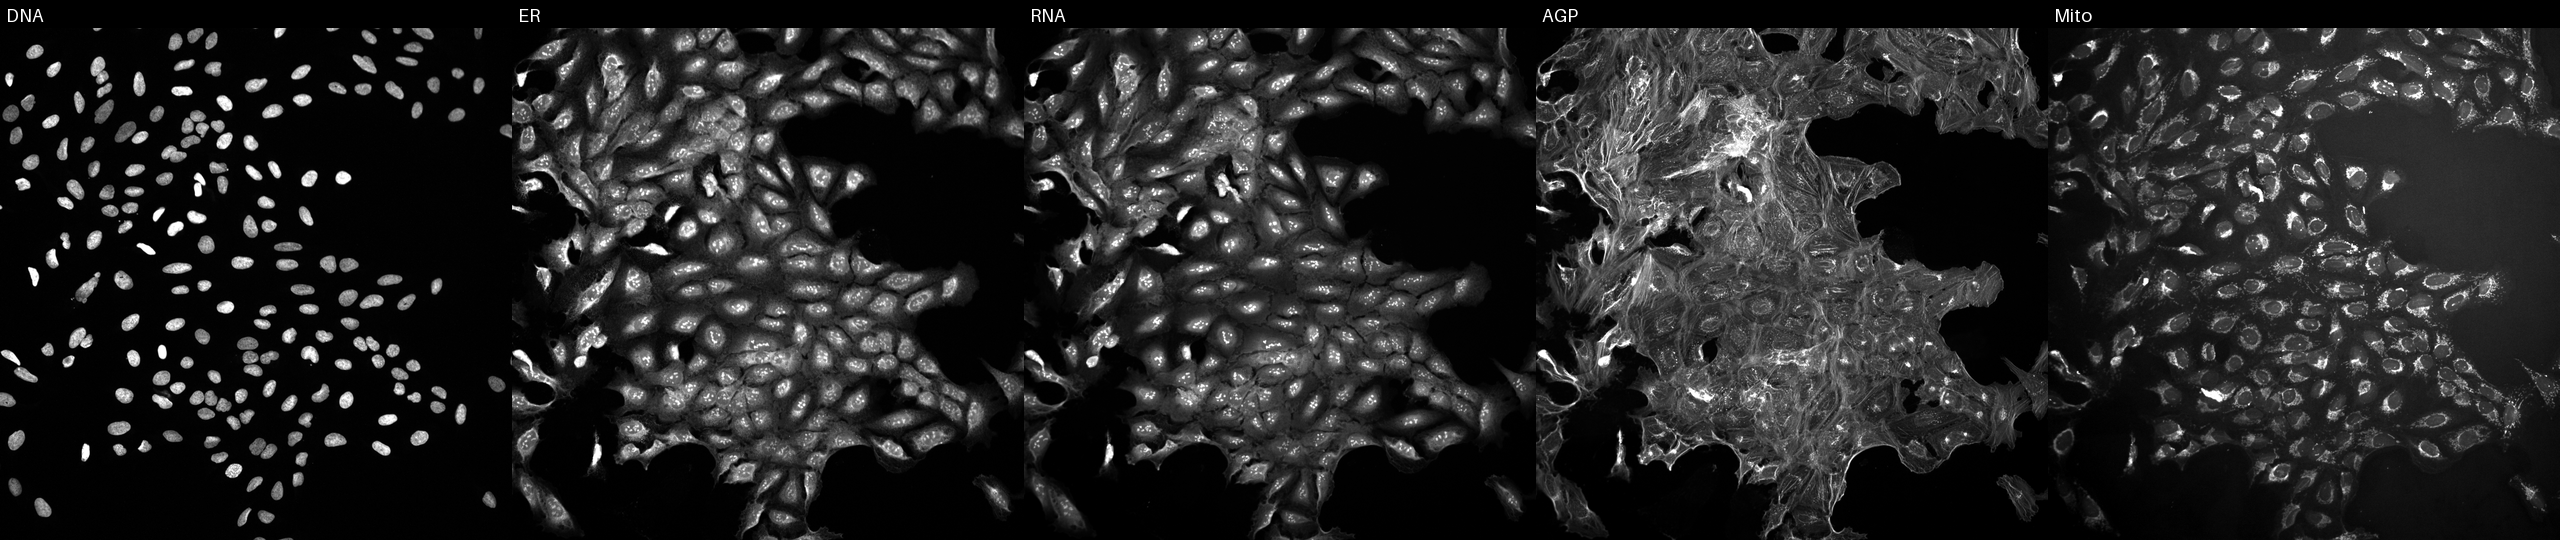
JUMP Cell Painting — TARGET2 plate. U2OS cells exposed to a small-molecule compound (InChIKey MDKAFDIKYQMOMF-UHFFFAOYSA-N) [SMILES: FC(F)(F)c1cc(NC(=S)Nc2ccc(Br)cc2-c2nn[nH]n2)cc(C(F)(F)F)c1] (JUMP id JCP2022_053409). Channels (left→right): DNA, ER, RNA, AGP, and Mito. Source 10, plate Dest210726-160150, well G01.